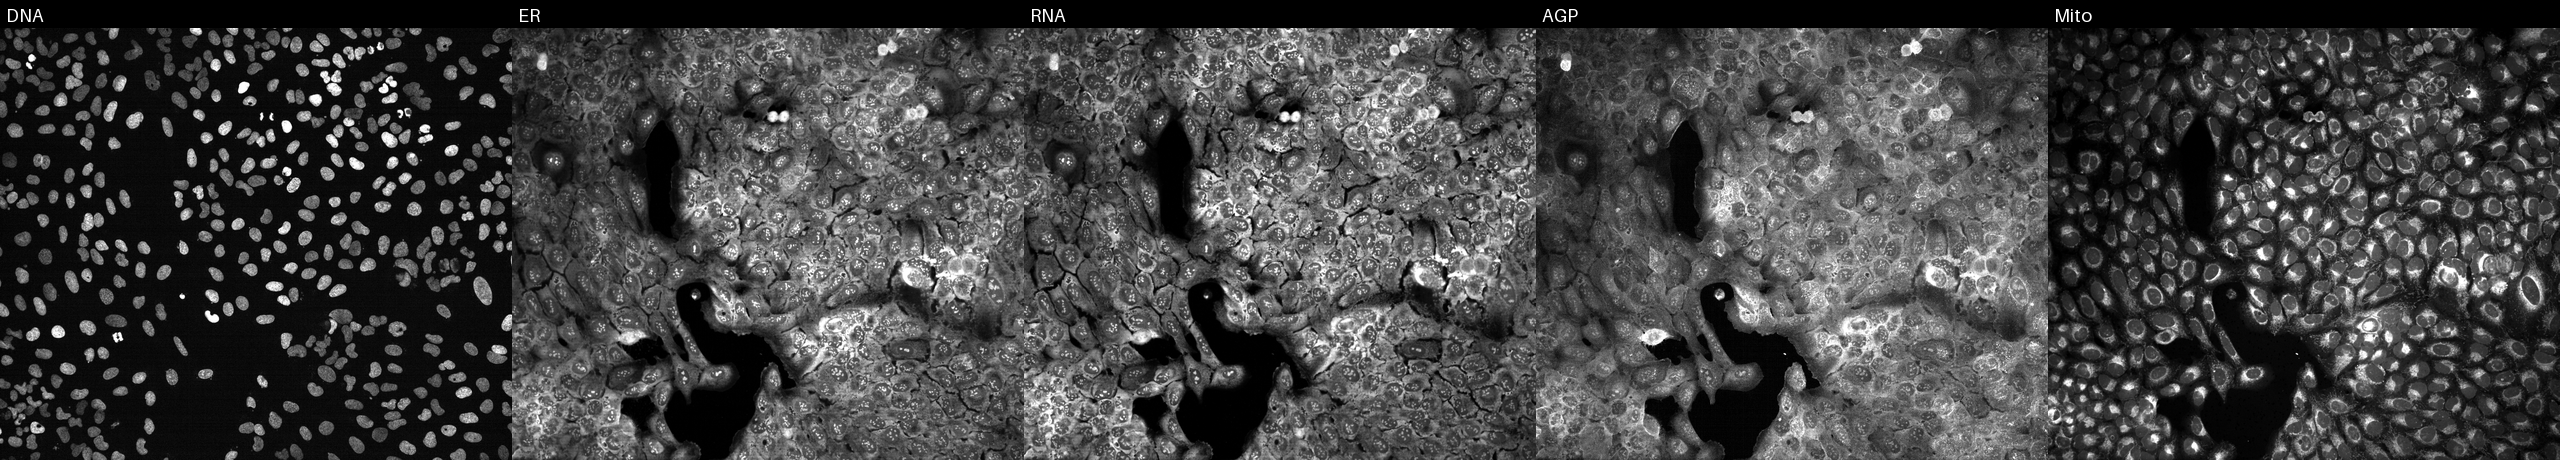
This image strip shows the five Cell Painting channels for a single field of U2OS cells with NEIL1 knocked out by CRISPR (JUMP id JCP2022_804506). The five panels, left to right, show DNA (nuclei); ER (endoplasmic reticulum); RNA (nucleoli and cytoplasmic RNA); AGP (actin cytoskeleton, Golgi, and plasma membrane); Mito (mitochondria). Source 13, plate CP-CC9-R4-03, well M20.